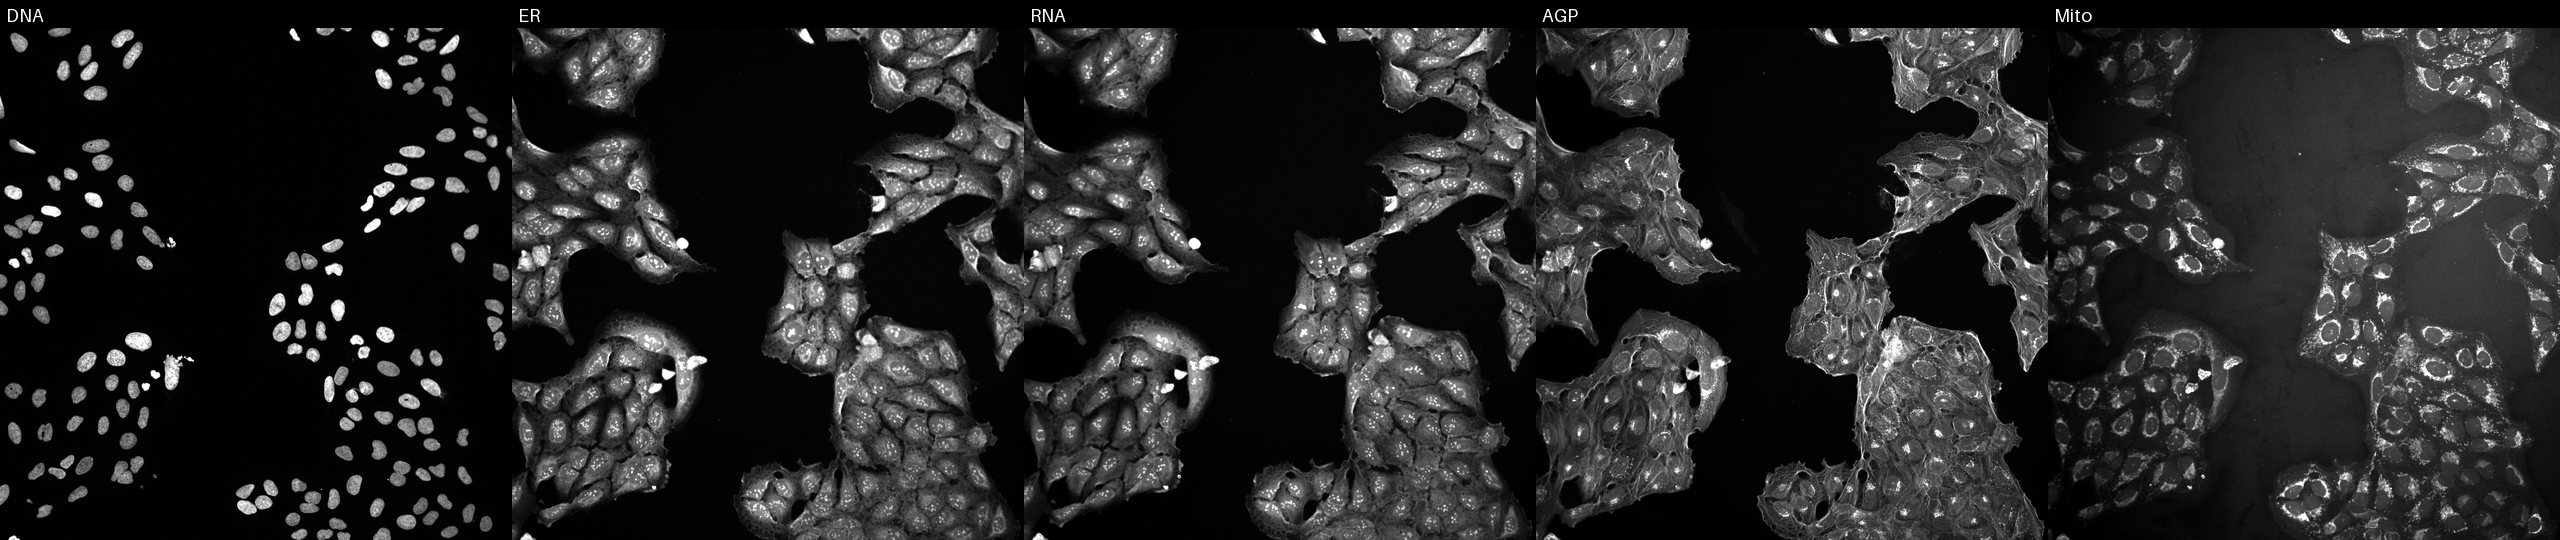
This image strip shows the five Cell Painting channels for a single field of U2OS cells in an empty control well (no perturbation). From left to right: DNA, ER, RNA, AGP, and Mito. Source 10, plate Dest210531-152149, well P18.